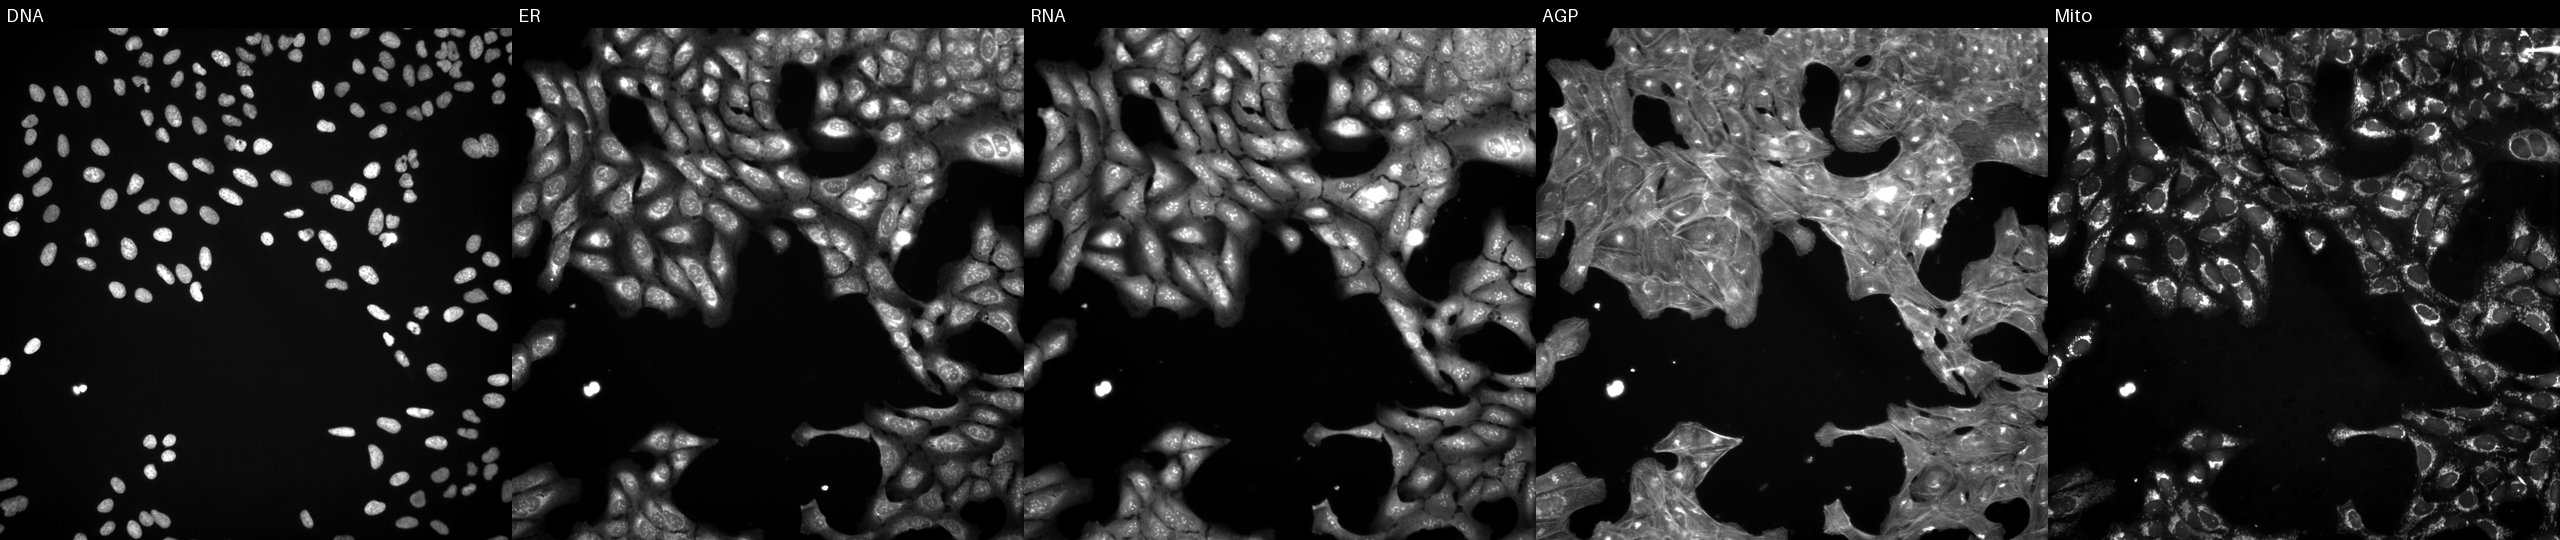
This image strip shows the five Cell Painting channels for a single field of U2OS cells treated with a small-molecule compound (JUMP id JCP2022_105696). Channels (left→right): DNA, ER, RNA, AGP, and Mito.